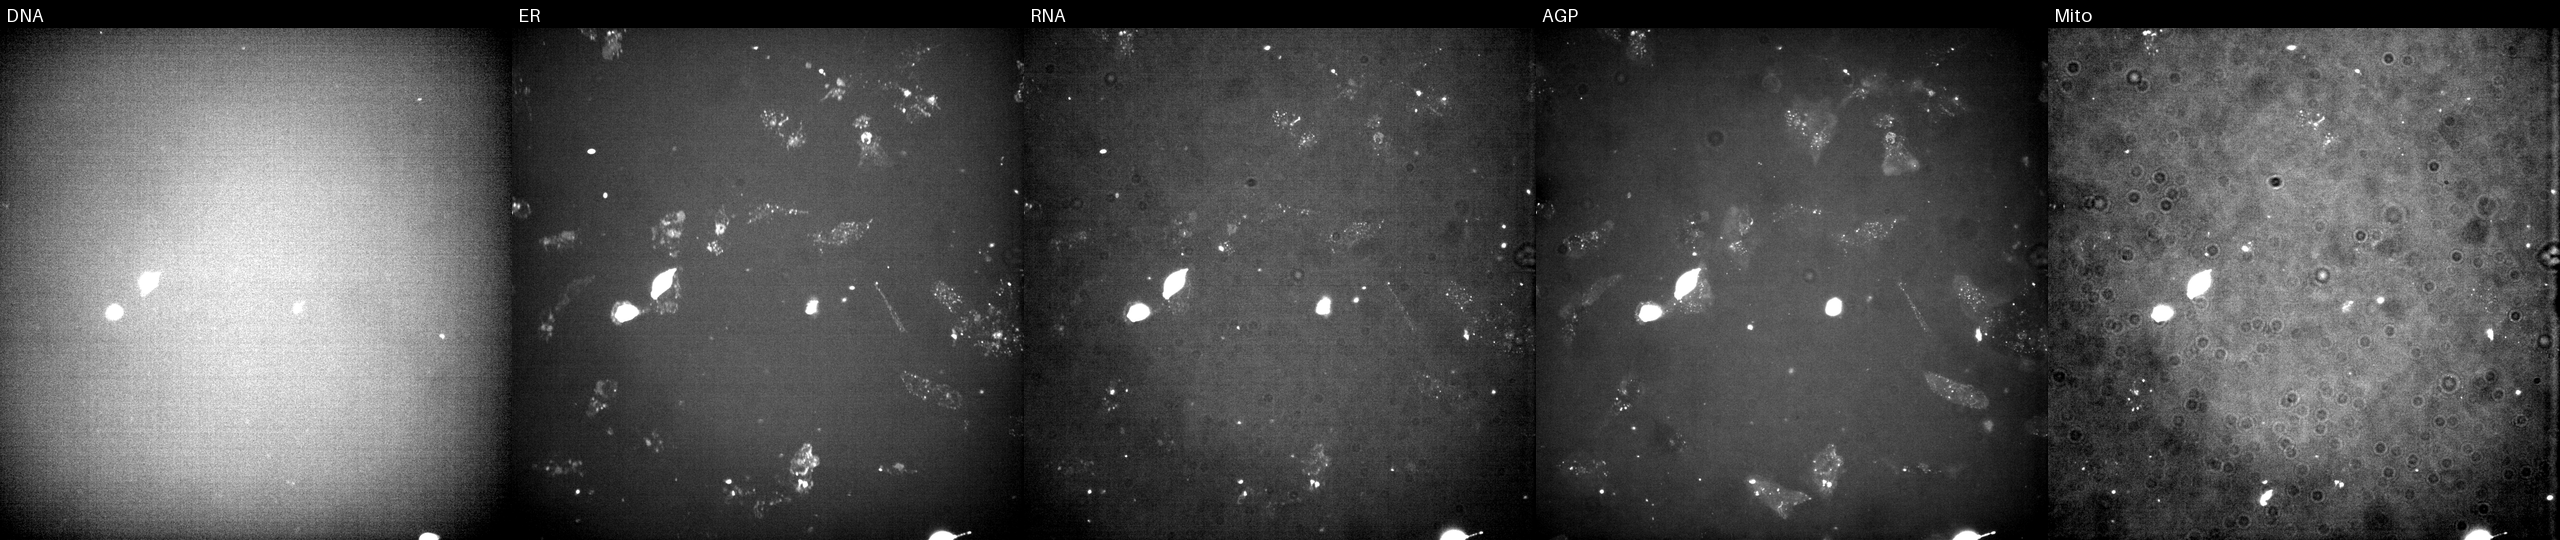
U2OS cells, Cell Painting assay, perturbed with a small-molecule compound [SMILES: Cc1cc(N=c2[nH]cc(Cl)c(=Nc3ccccc3S(=O)(=O)C(C)C)[nH]2)c(OC(C)C)cc1C1CCNCC1] (JUMP id JCP2022_093480). Channels (left→right): DNA, ER, RNA, AGP, and Mito. Each panel is percentile-stretched 16-bit fluorescence. Source 3, plate JCPQC051, well J19.